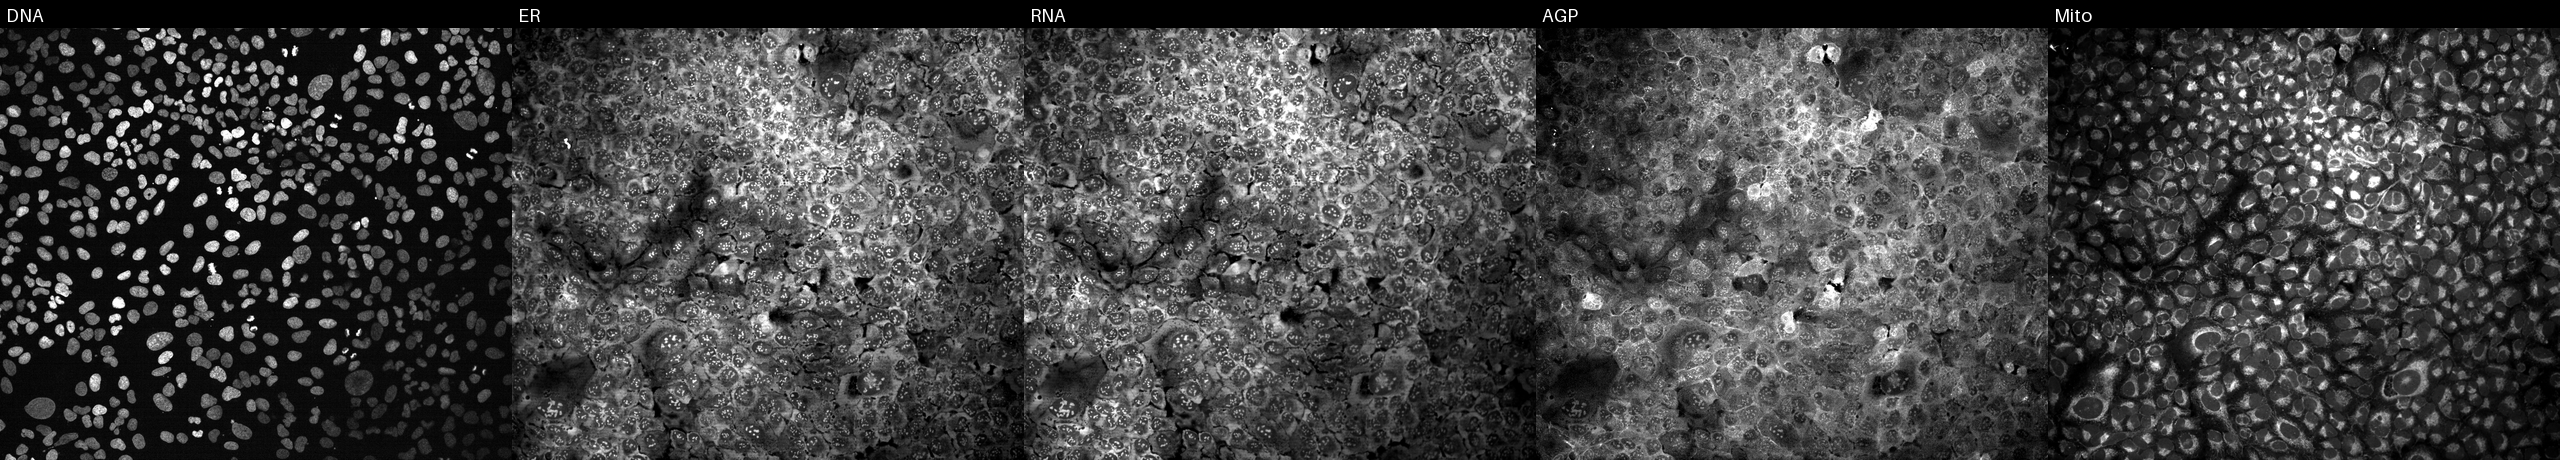
High-content fluorescence microscopy (Cell Painting). Cell line: U2OS. Perturbation: with POLQ knocked out by CRISPR (JUMP id JCP2022_805337). From left to right: Hoechst 33342, concanavalin A, SYTO 14, phalloidin and WGA, MitoTracker.